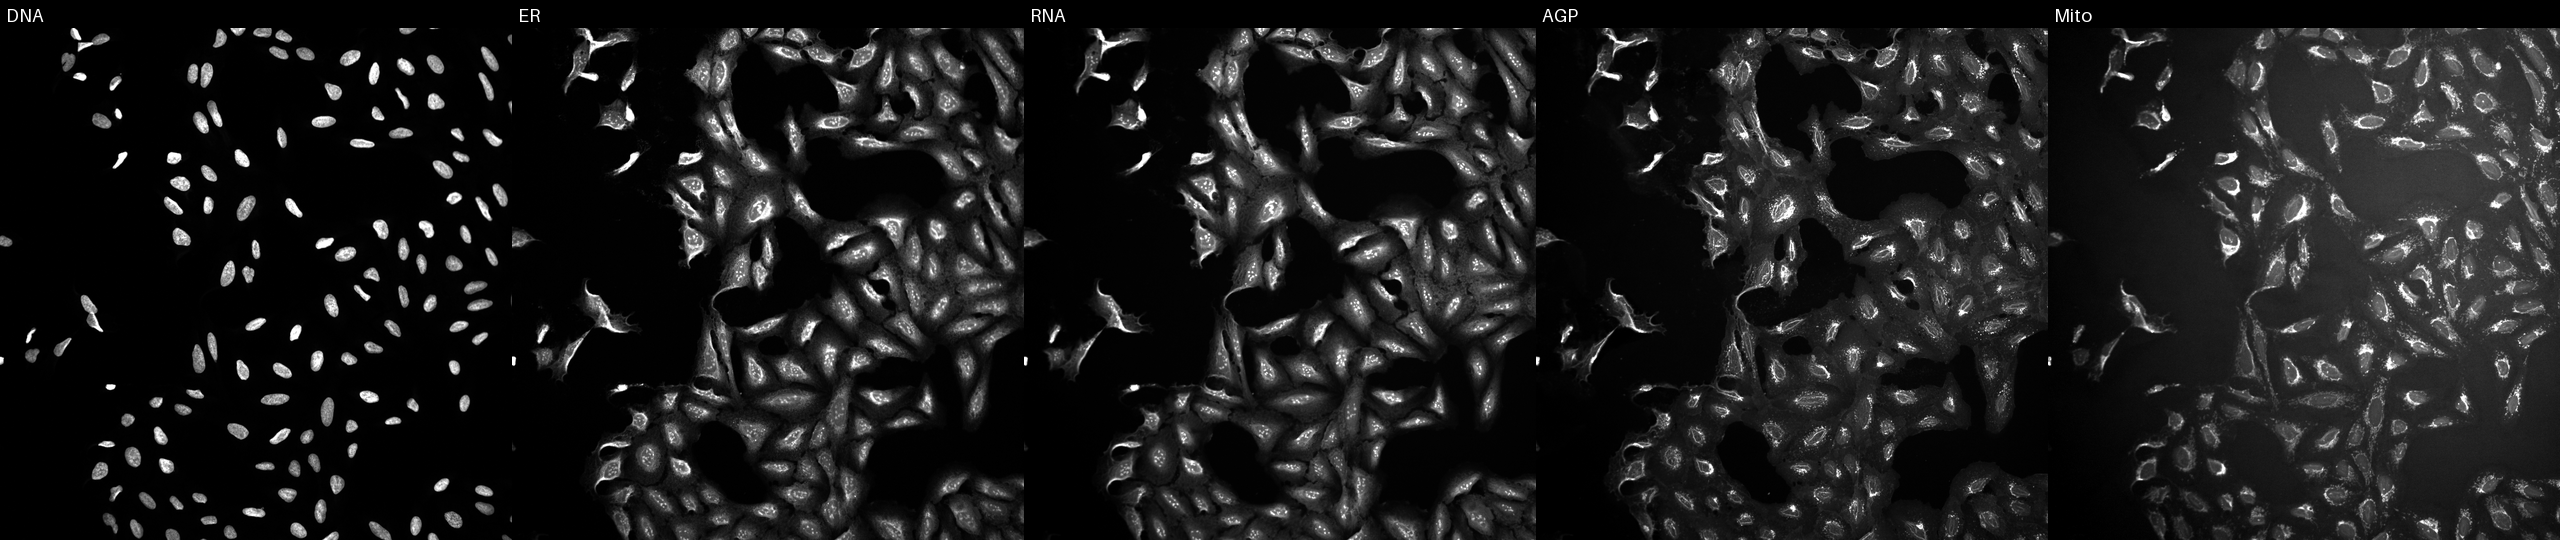
U2OS cells, Cell Painting assay, treated with a small-molecule compound (InChIKey UFJGFNHRMPMALC-UHFFFAOYSA-N) (JUMP id JCP2022_088849). Panels show, left to right, Hoechst 33342, concanavalin A, SYTO 14, phalloidin and WGA, MitoTracker. Each panel is percentile-stretched 16-bit fluorescence. Source 10, plate Dest210803-153958, well I19.